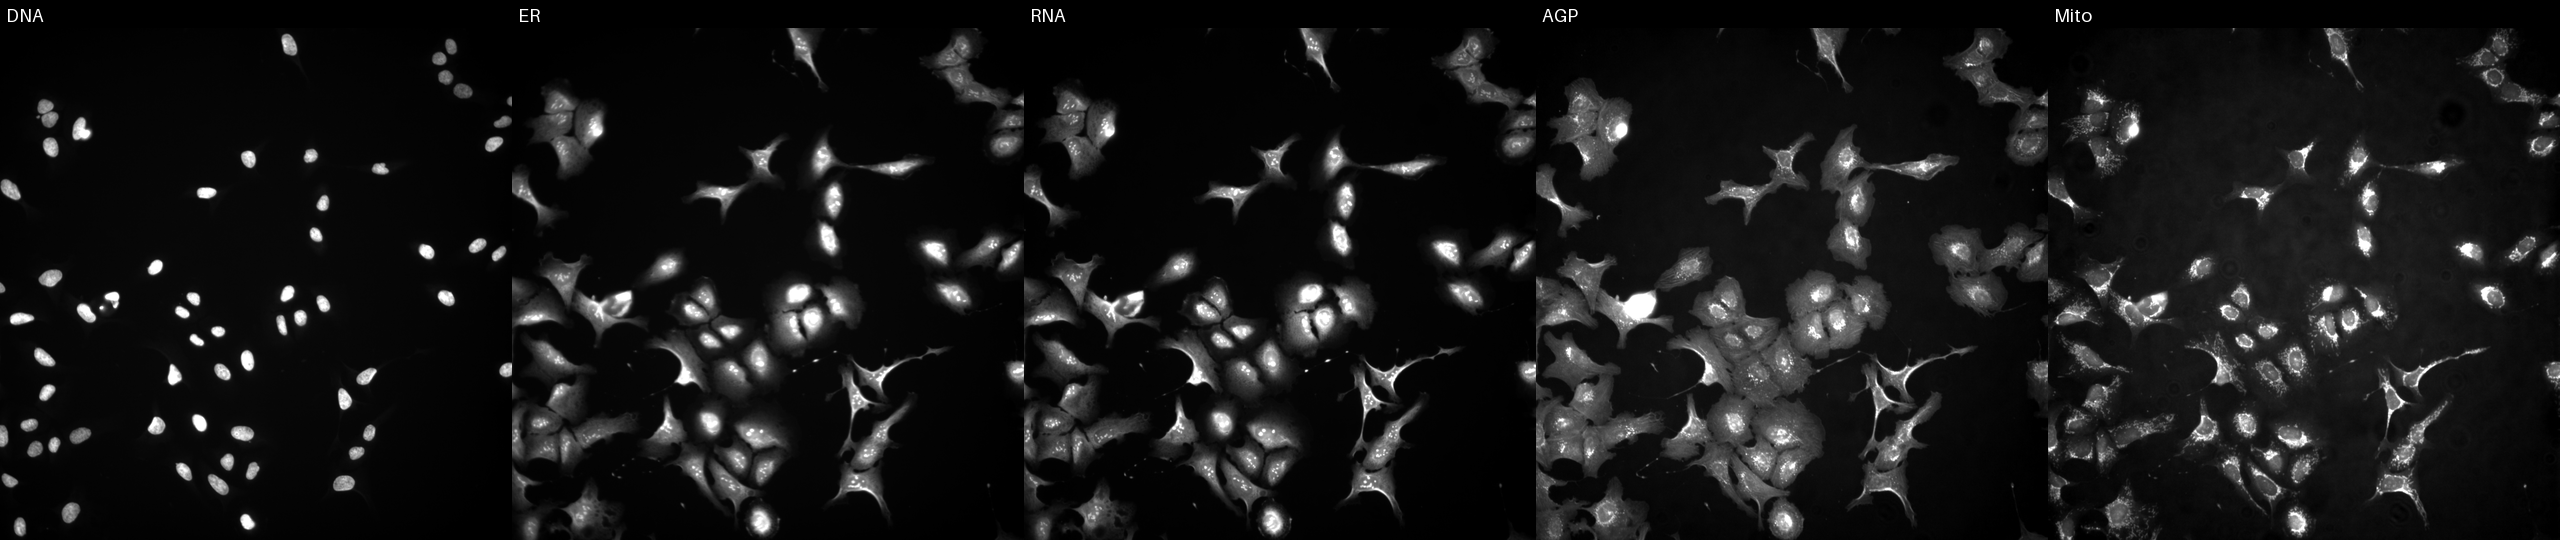
U2OS cells, Cell Painting assay, overexpressing TRIM16 via ORF transduction (JUMP id JCP2022_907155). Panels show, left to right, DNA, ER, RNA, AGP, and Mito. Each panel is percentile-stretched 16-bit fluorescence. Source 4, plate BR00117035, well K03.